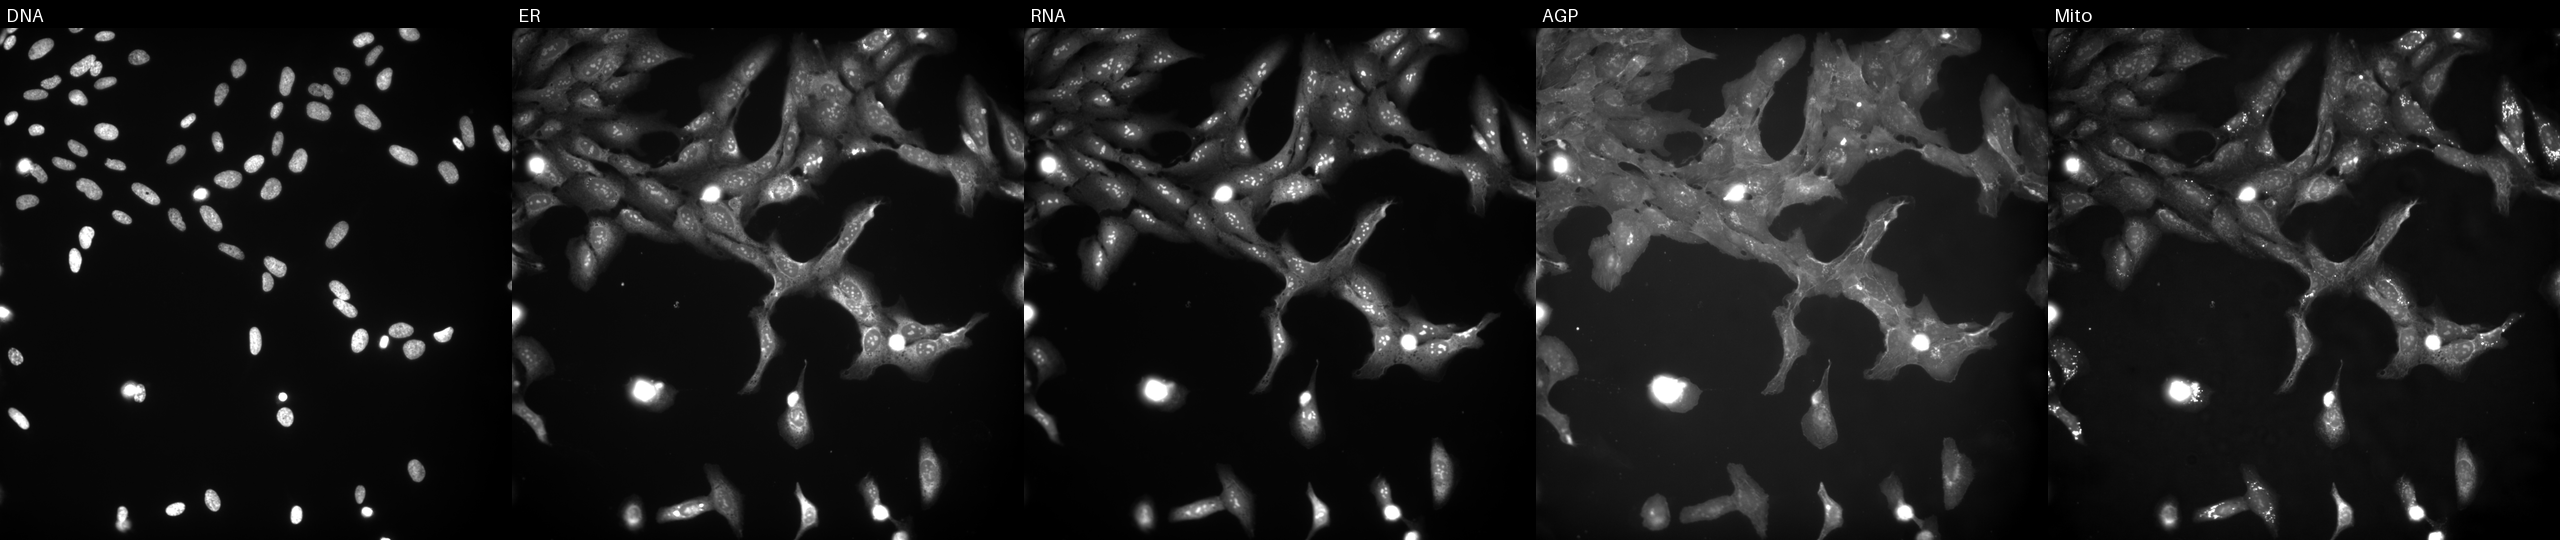
JUMP Cell Painting — COMPOUND plate. U2OS cells perturbed with a small-molecule compound (InChIKey MOJZHZLCHIGRNF-UHFFFAOYSA-N). Panels show, left to right, DNA, ER, RNA, AGP, and Mito.